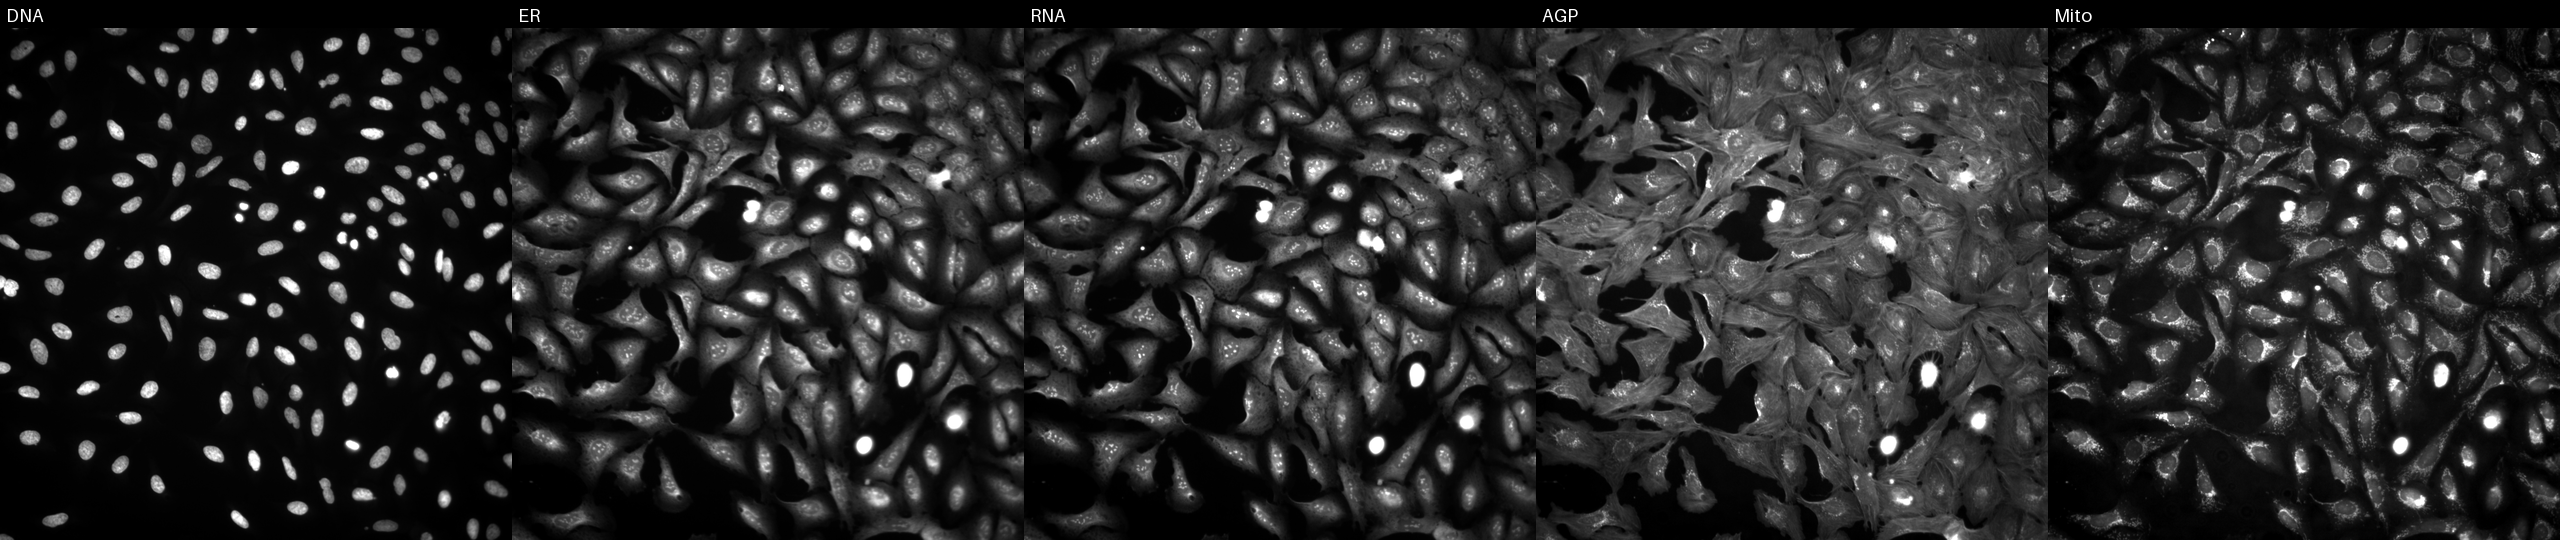
Five-channel Cell Painting image of U2OS cells overexpressing TMEM67 via ORF transduction. Panels show, left to right, DNA (nuclei); ER (endoplasmic reticulum); RNA (nucleoli and cytoplasmic RNA); AGP (actin cytoskeleton, Golgi, and plasma membrane); Mito (mitochondria). Source 4, plate BR00124784, well A21.